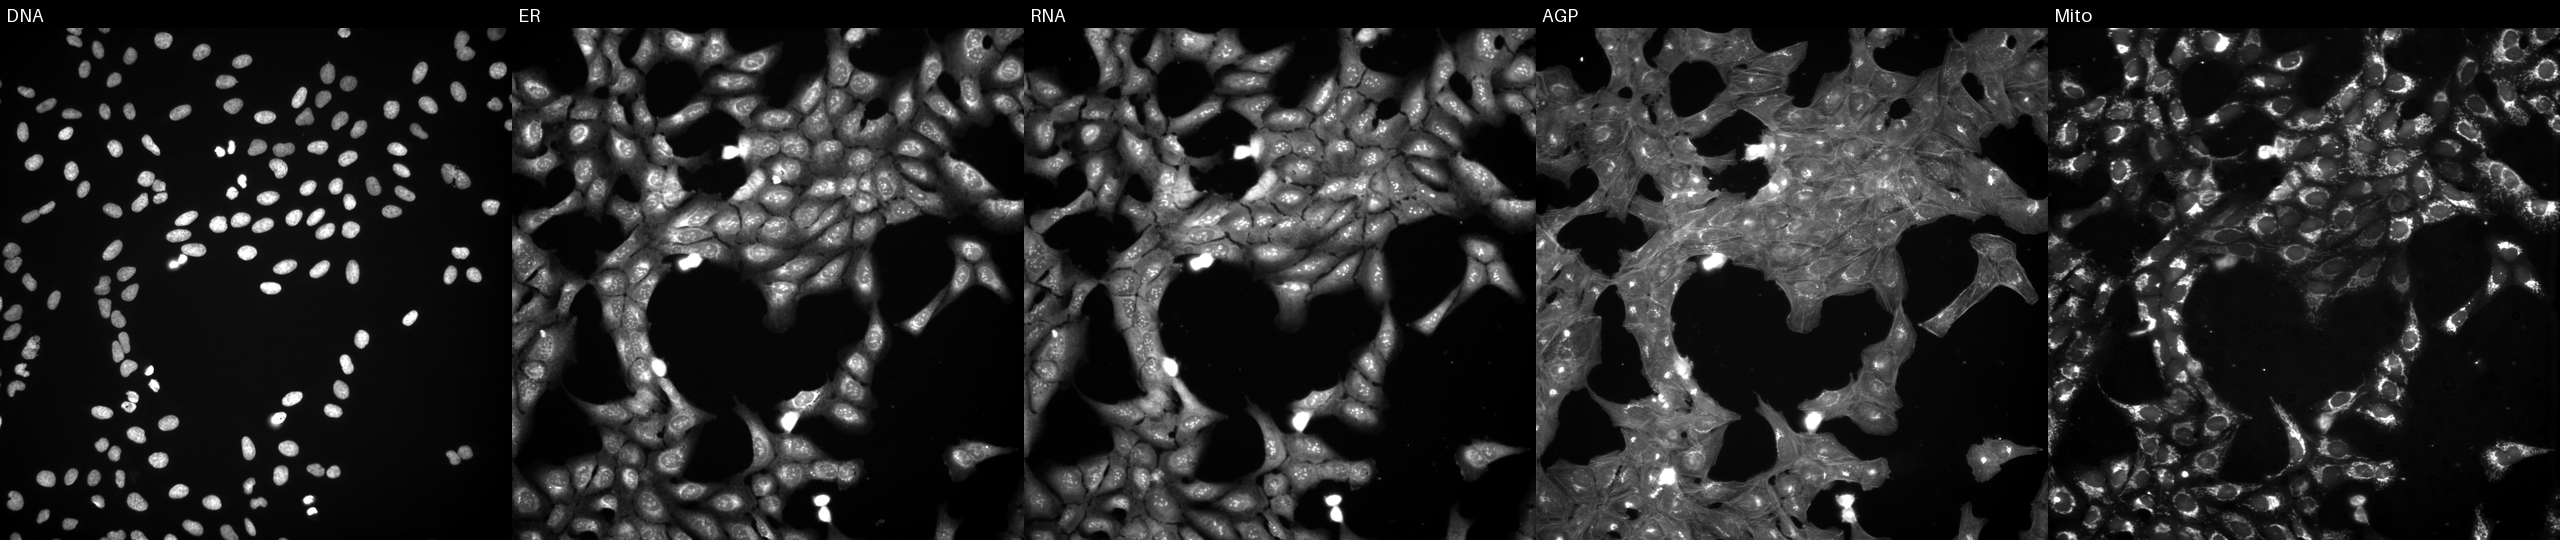
This image strip shows the five Cell Painting channels for a single field of U2OS cells perturbed with a small-molecule compound (InChIKey XGIHSLWERDNSQU-UHFFFAOYSA-N). From left to right: DNA, ER, RNA, AGP, and Mito. Source 3, plate BR5867b3, well K08.